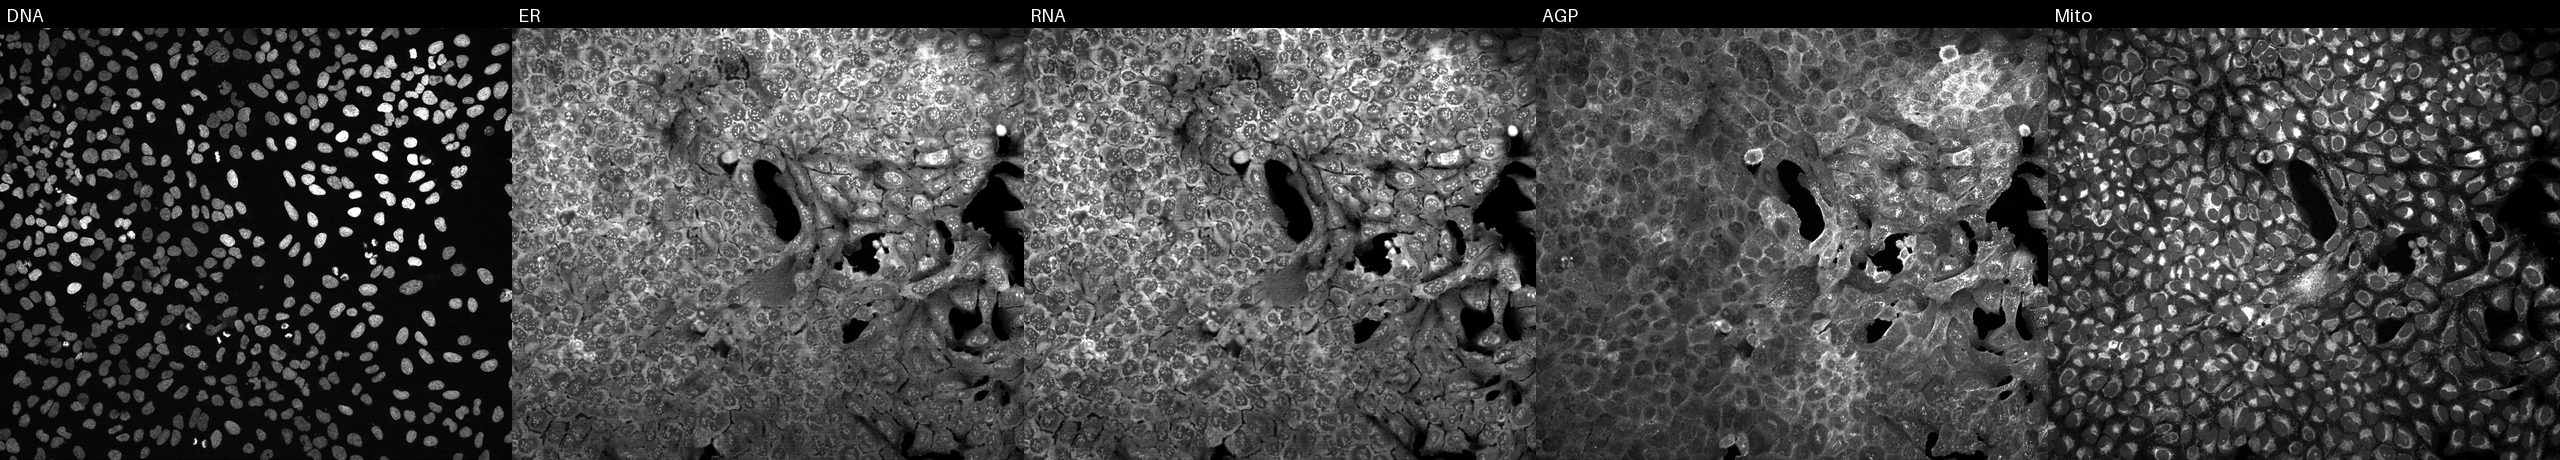
Five-channel Cell Painting image of U2OS cells CRISPR-edited to disrupt EDF1 (JUMP id JCP2022_802002). Channels (left→right): DNA (nuclei); ER (endoplasmic reticulum); RNA (nucleoli and cytoplasmic RNA); AGP (actin cytoskeleton, Golgi, and plasma membrane); Mito (mitochondria). Source 13, plate CP-CC9-R6-19, well N14.